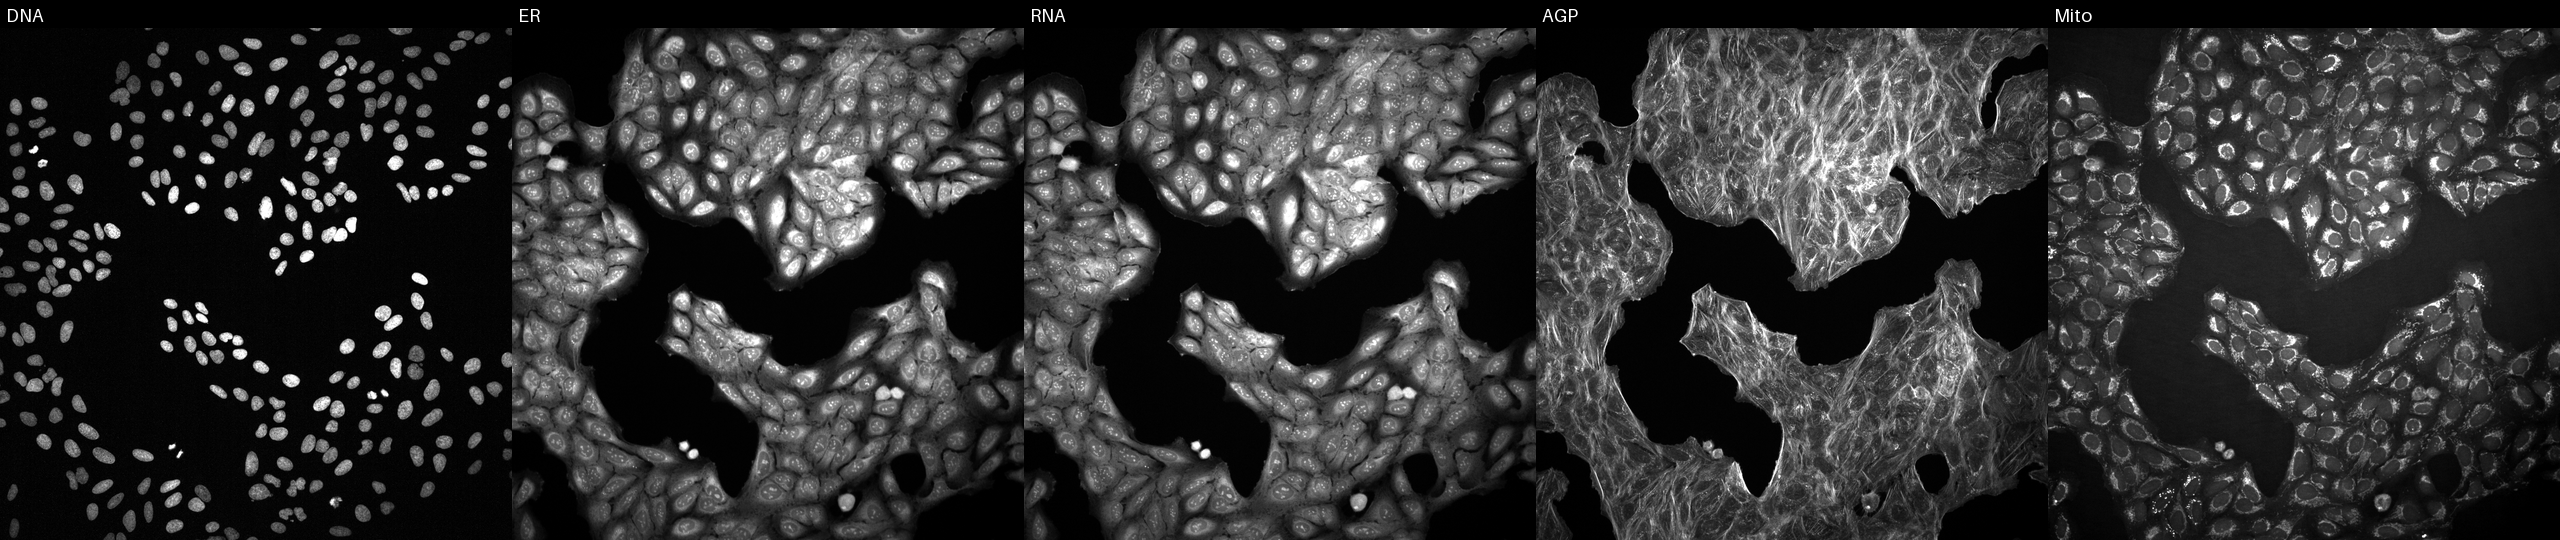
Five-channel Cell Painting image of U2OS cells exposed to a small-molecule compound (InChIKey GRTDOPDVVRZLDF-UHFFFAOYSA-N) (JUMP id JCP2022_027339). Channels (left→right): Hoechst 33342, concanavalin A, SYTO 14, phalloidin and WGA, MitoTracker.